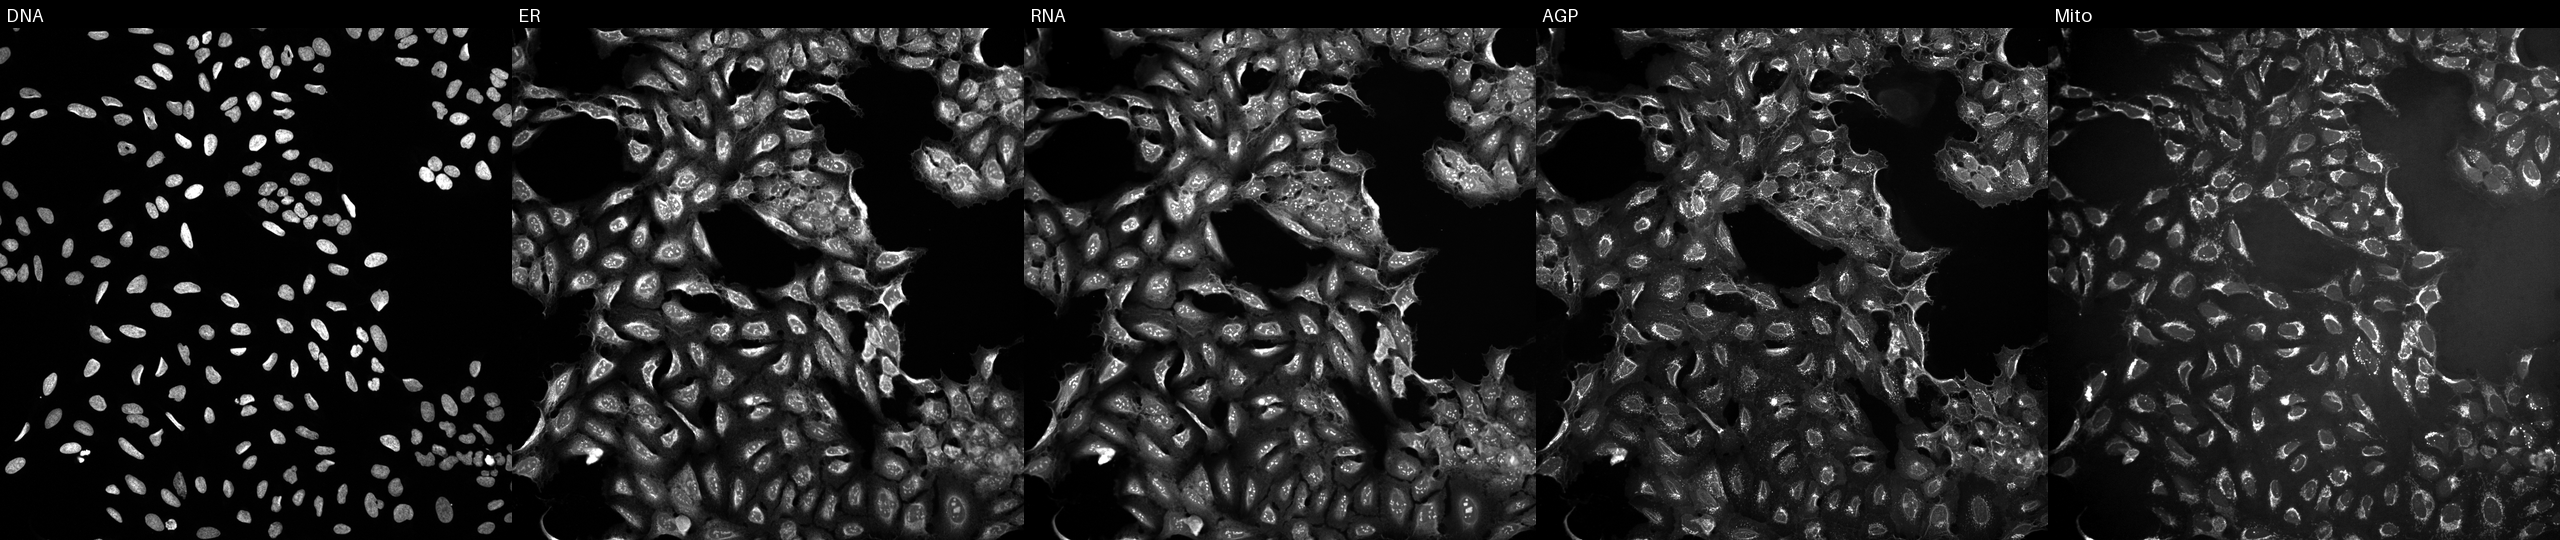
This image strip shows the five Cell Painting channels for a single field of U2OS cells treated with a small-molecule compound. The five panels, left to right, show DNA (nuclei); ER (endoplasmic reticulum); RNA (nucleoli and cytoplasmic RNA); AGP (actin cytoskeleton, Golgi, and plasma membrane); Mito (mitochondria). Source 10, plate Dest210803-153958, well N12.